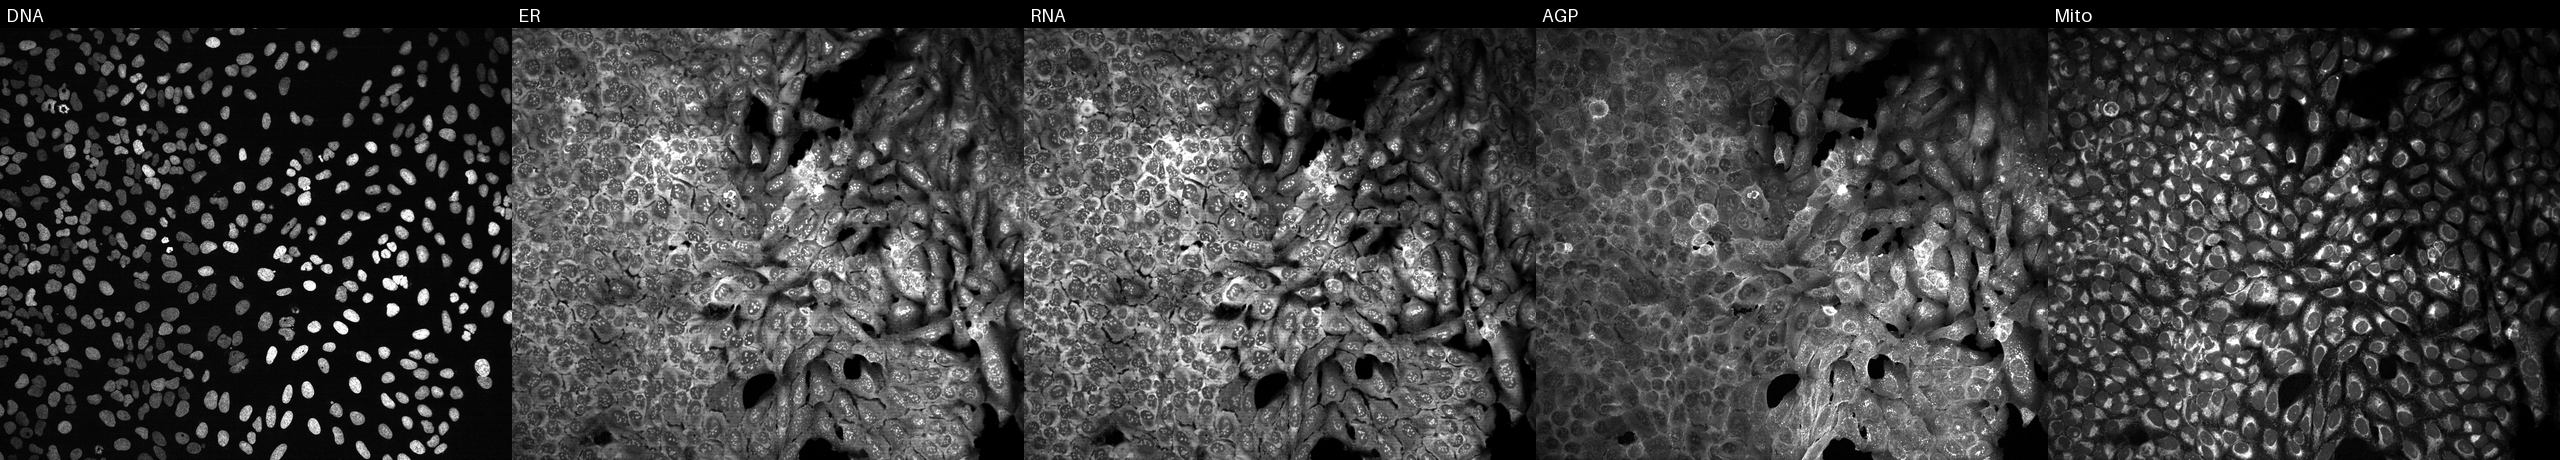
The five panels, left to right, show Hoechst 33342, concanavalin A, SYTO 14, phalloidin and WGA, MitoTracker. U2OS osteosarcoma cells with MMP12 knocked out by CRISPR (JUMP id JCP2022_804211). Cell Painting assay, JUMP-CP dataset. Source 13, plate CP-CC9-R6-19, well O04.